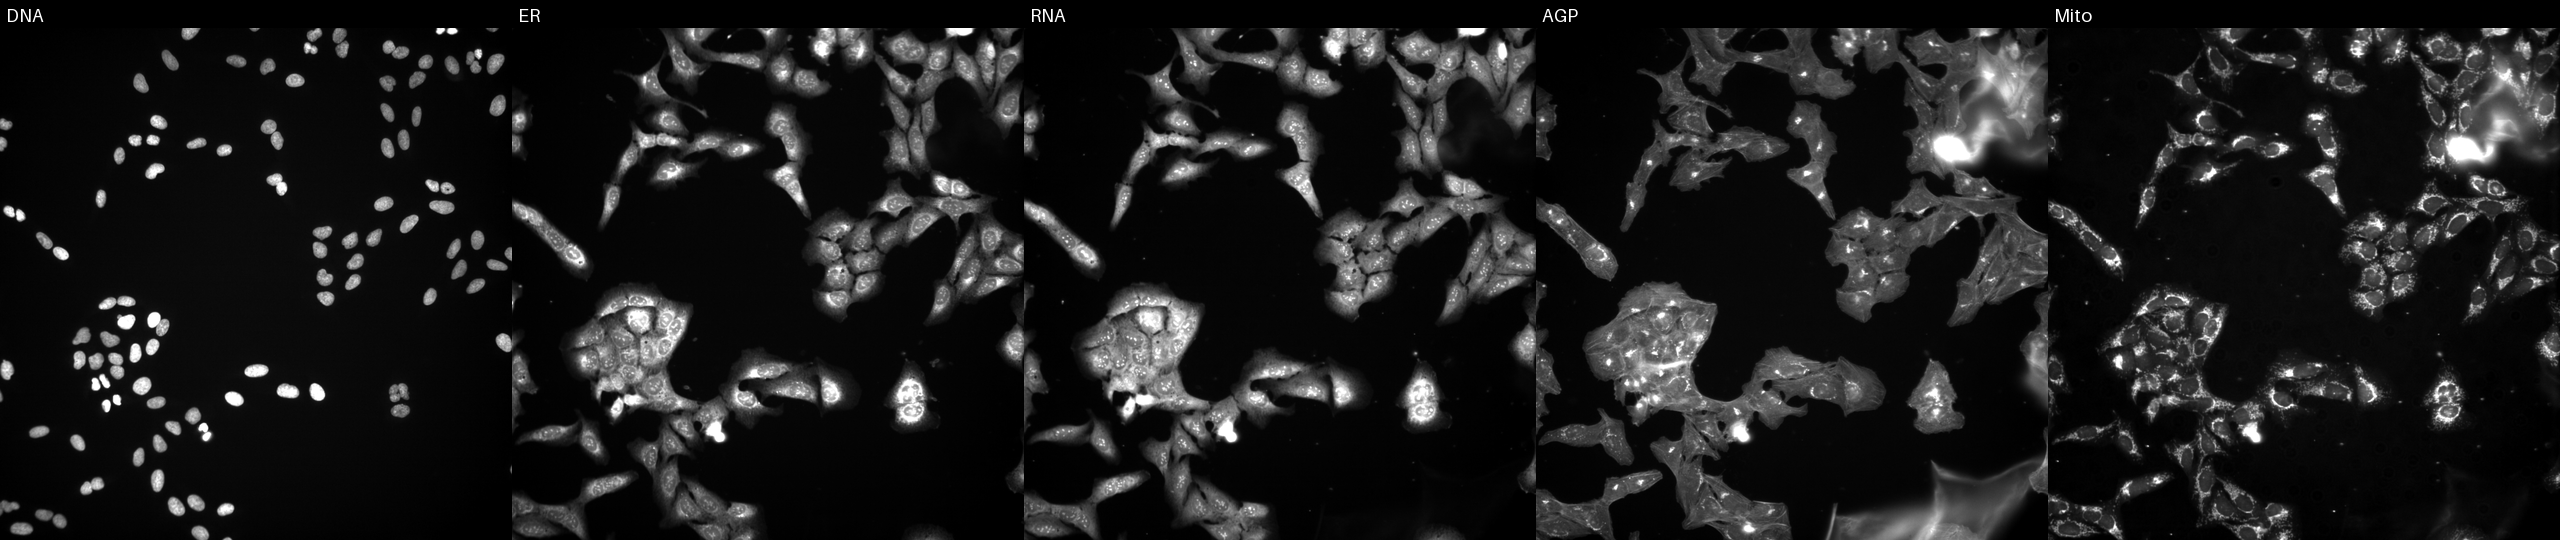
JUMP Cell Painting — TARGET2 plate. U2OS cells treated with a small-molecule compound. Channels (left→right): DNA, ER, RNA, AGP, and Mito.